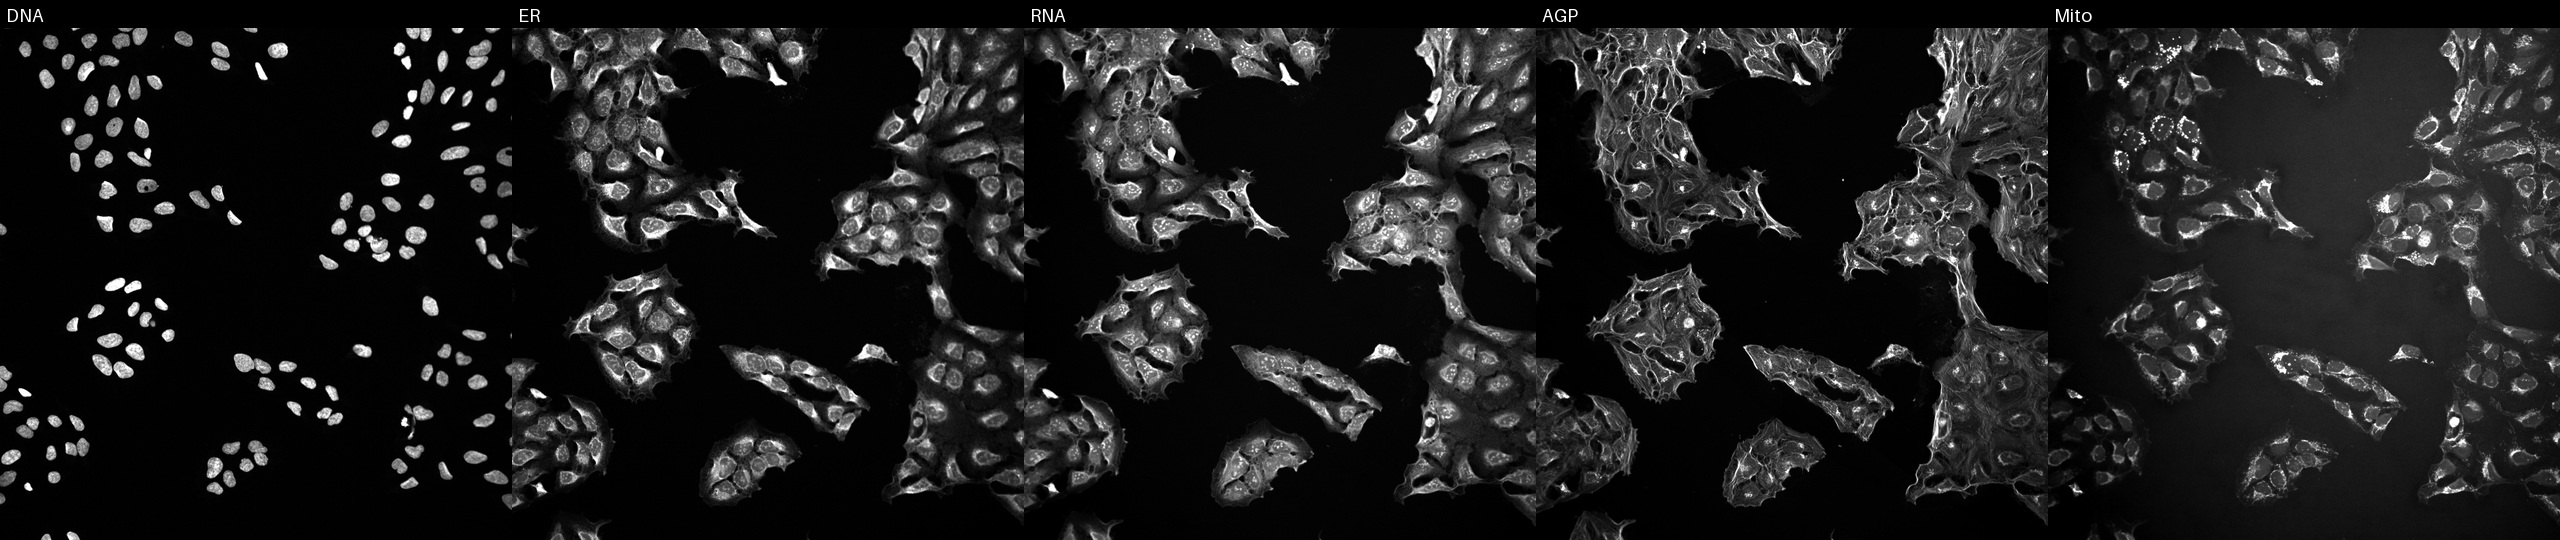
JUMP Cell Painting — COMPOUND plate. U2OS cells untreated (empty-well control) (JUMP id JCP2022_999999). Channels (left→right): DNA, ER, RNA, AGP, and Mito.